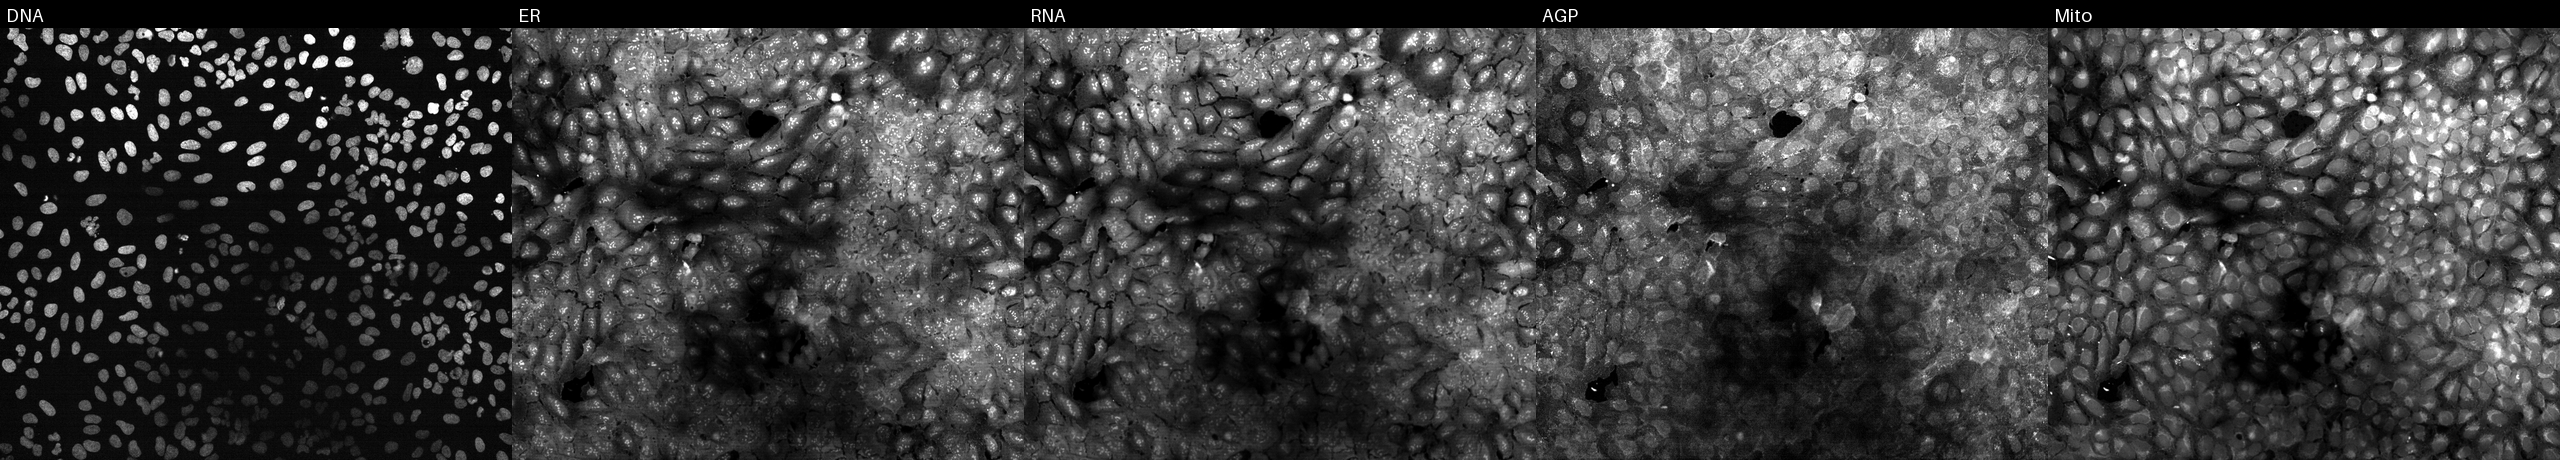
JUMP Cell Painting — CRISPR plate. U2OS cells with IL11 knocked out by CRISPR. Channels (left→right): DNA (nuclei); ER (endoplasmic reticulum); RNA (nucleoli and cytoplasmic RNA); AGP (actin cytoskeleton, Golgi, and plasma membrane); Mito (mitochondria). Source 13, plate CP-CC9-R1-01, well H03.